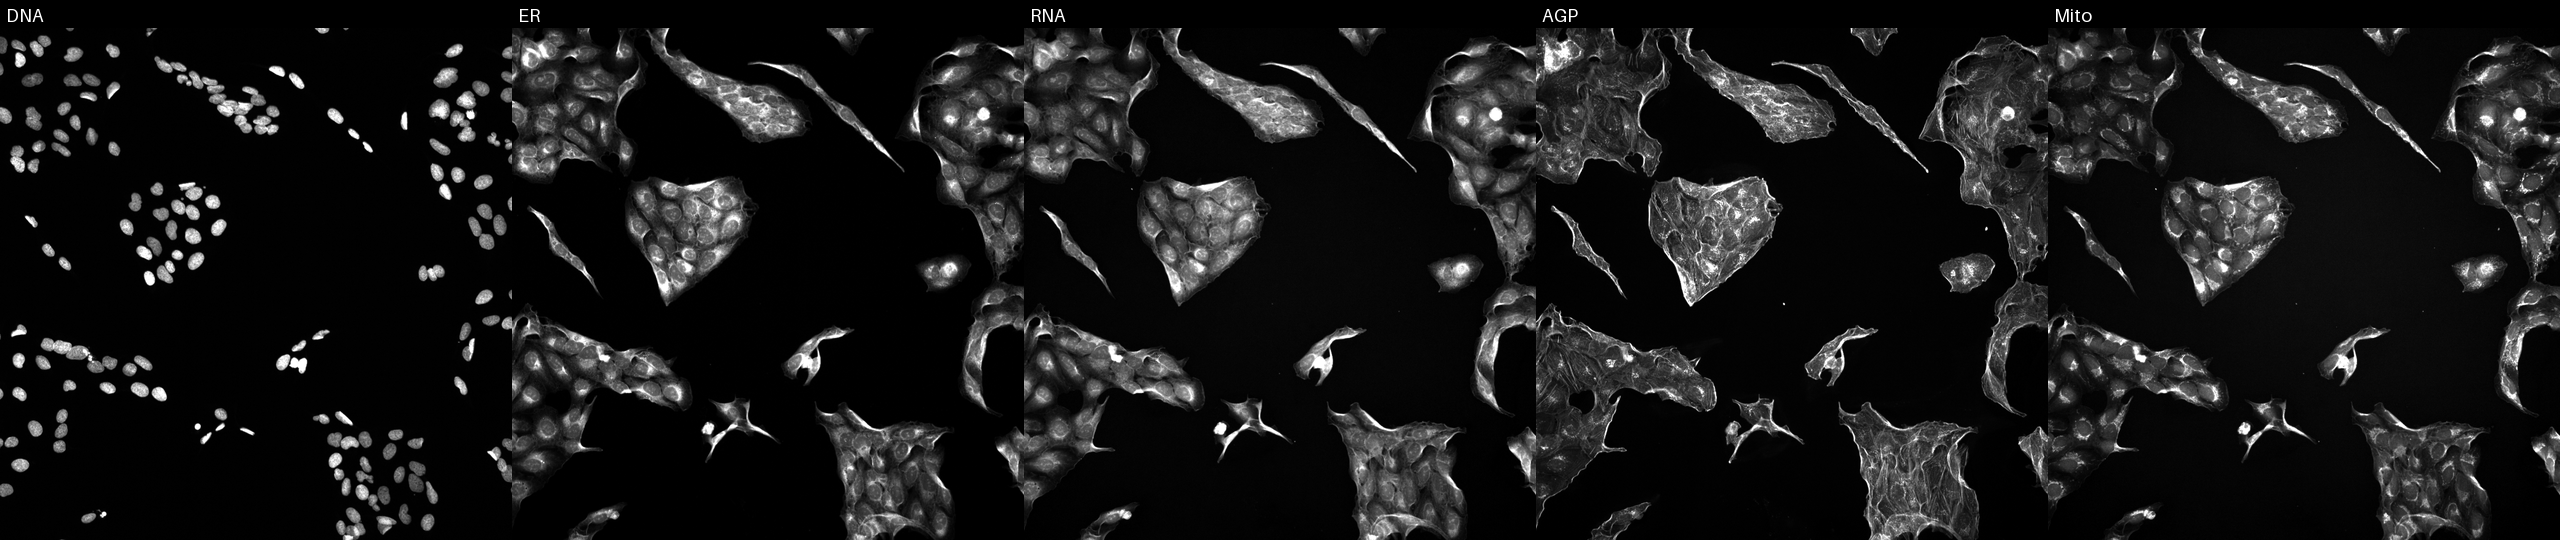
JUMP Cell Painting — TARGET2 plate. U2OS cells exposed to a small-molecule compound [SMILES: CCC(C)(C)C(=O)OC1CC(C)C=C2C=CC(C)C(CCC3CC(O)CC(=O)O3)C21]. Panels show, left to right, DNA (nuclei); ER (endoplasmic reticulum); RNA (nucleoli and cytoplasmic RNA); AGP (actin cytoskeleton, Golgi, and plasma membrane); Mito (mitochondria).